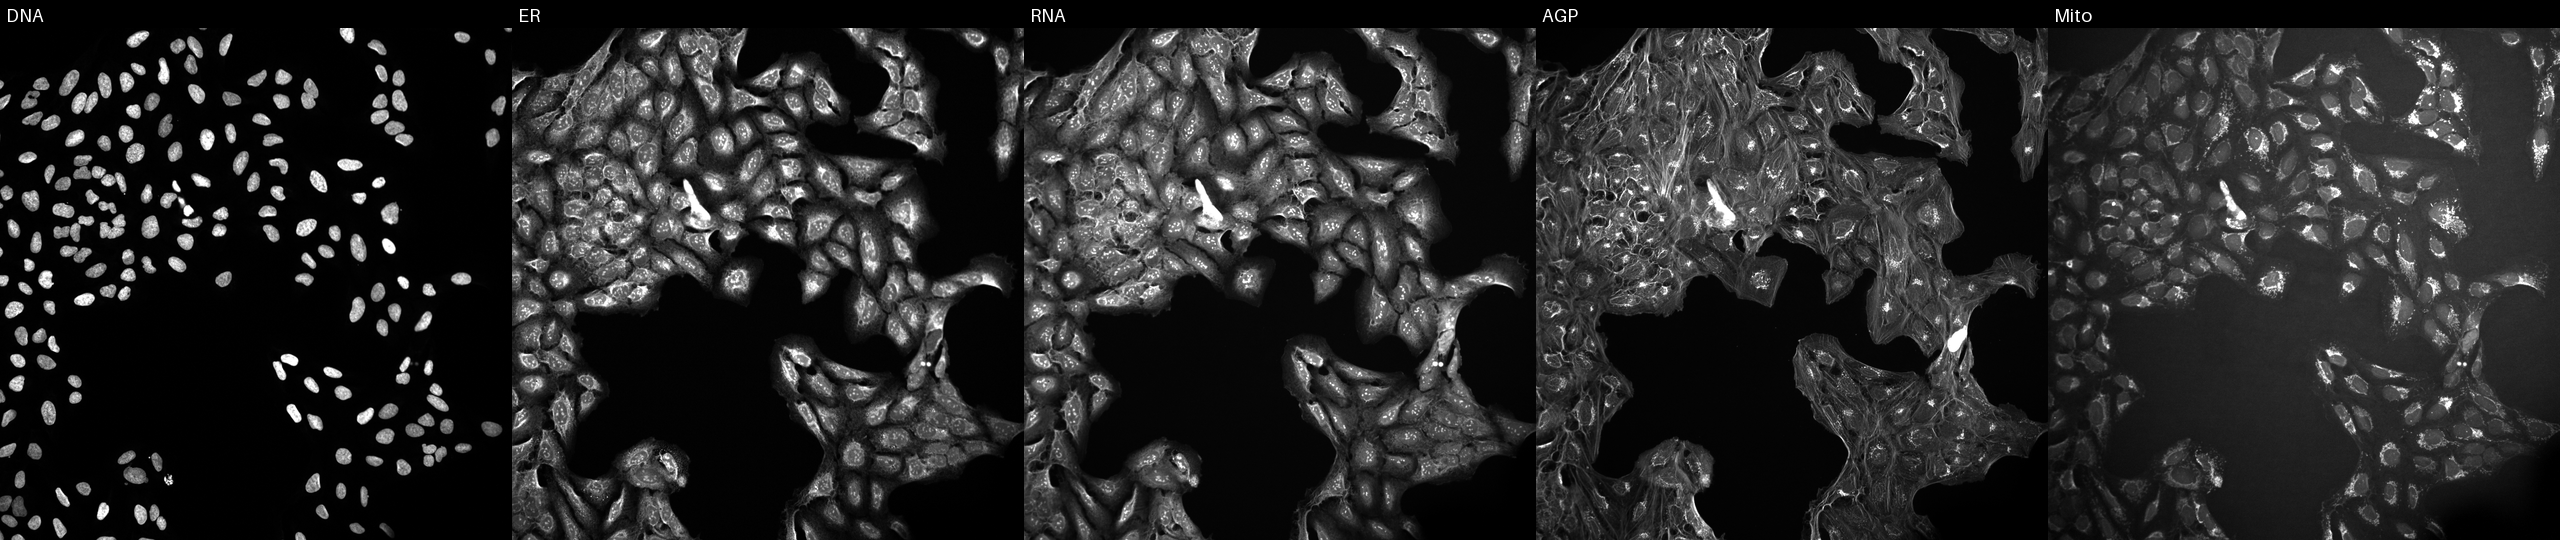
Five-channel Cell Painting image of U2OS cells untreated (empty-well control) (JUMP id JCP2022_999999). Panels show, left to right, Hoechst 33342, concanavalin A, SYTO 14, phalloidin and WGA, MitoTracker. Source 10, plate Dest210531-152324, well B20.